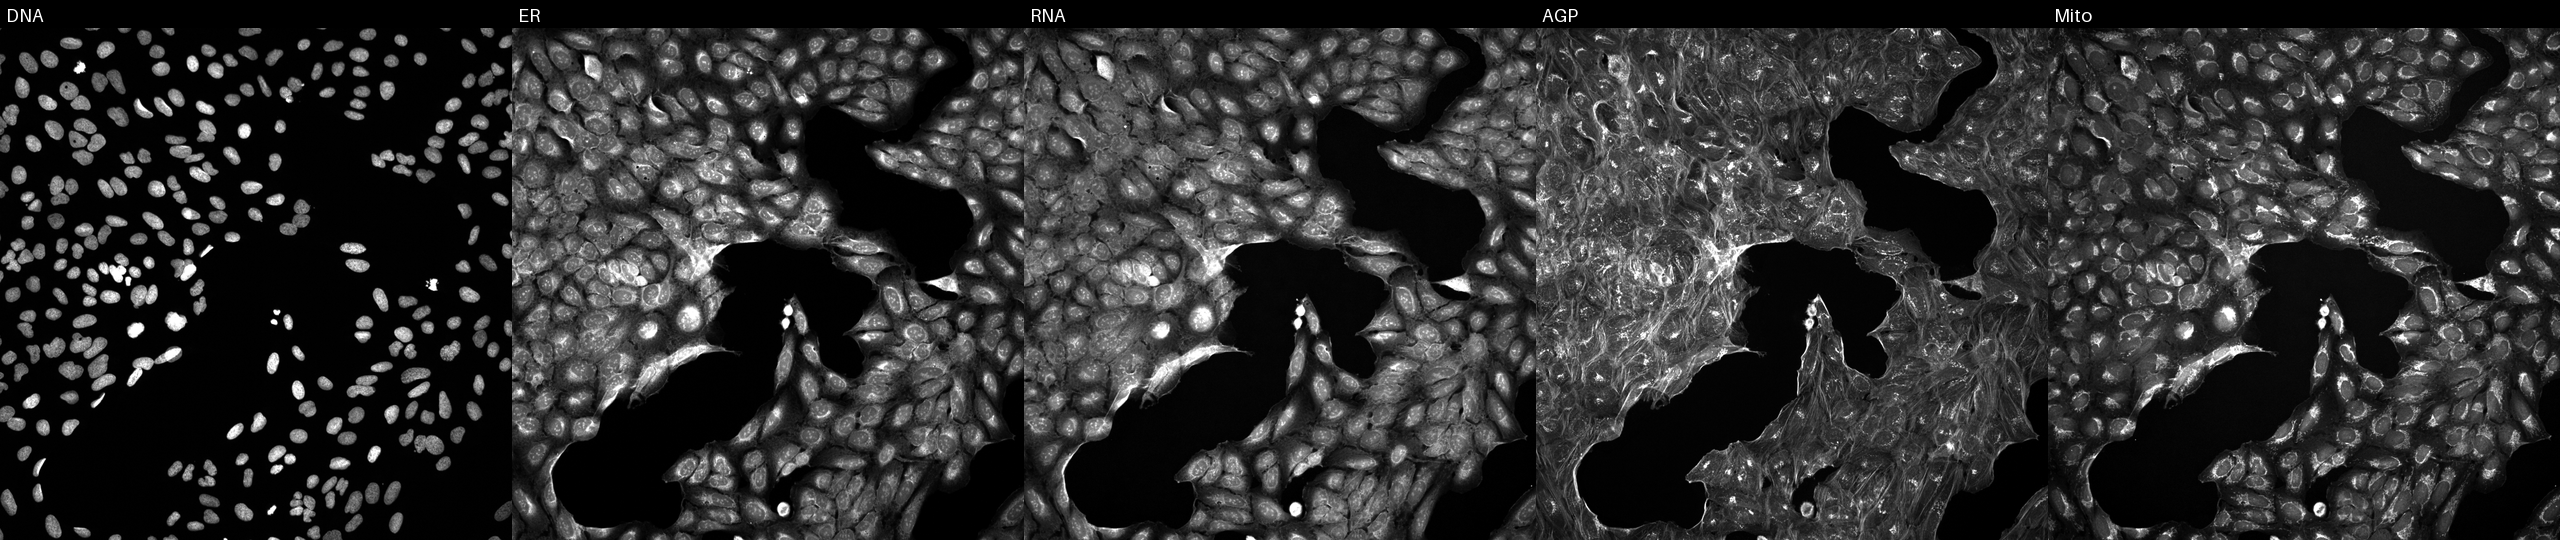
Five-channel Cell Painting image of U2OS cells treated with a small-molecule compound (InChIKey BGVLELSCIHASRV-UHFFFAOYSA-N) [SMILES: CCN1C(=CC(C)=O)Sc2ccc(OC)cc21] (JUMP id JCP2022_006270). From left to right: Hoechst 33342, concanavalin A, SYTO 14, phalloidin and WGA, MitoTracker.